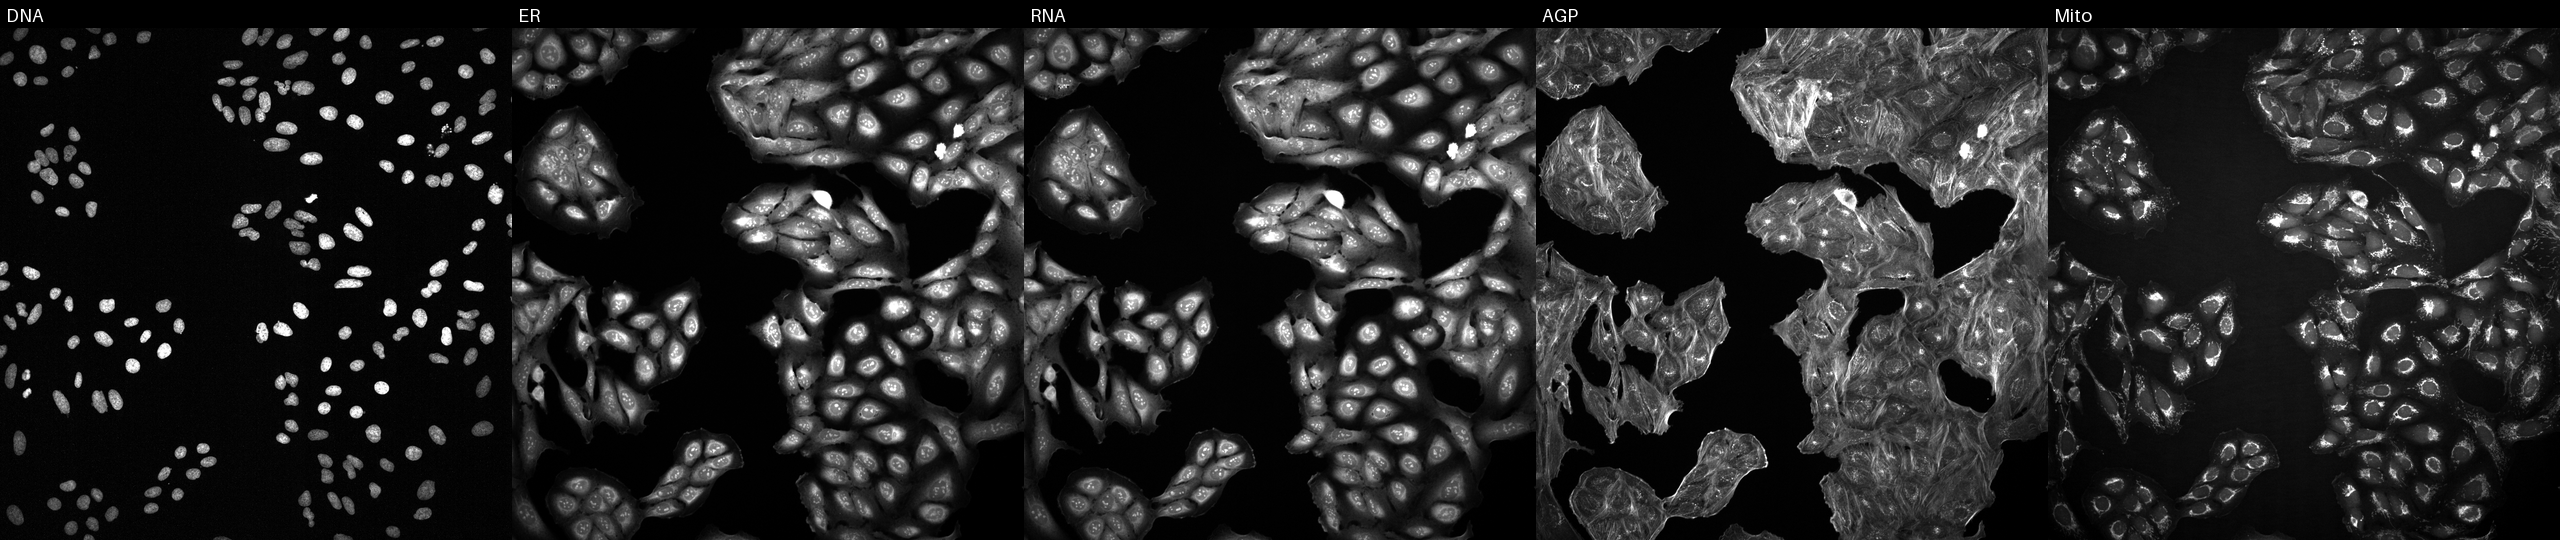
High-content fluorescence microscopy (Cell Painting). Cell line: U2OS. Perturbation: treated with a small-molecule compound (InChIKey YAMILBKZLVATHW-UHFFFAOYSA-N) [SMILES: NCCn1cnc2cc(Cl)ccc21]. Channels (left→right): DNA (nuclei); ER (endoplasmic reticulum); RNA (nucleoli and cytoplasmic RNA); AGP (actin cytoskeleton, Golgi, and plasma membrane); Mito (mitochondria).